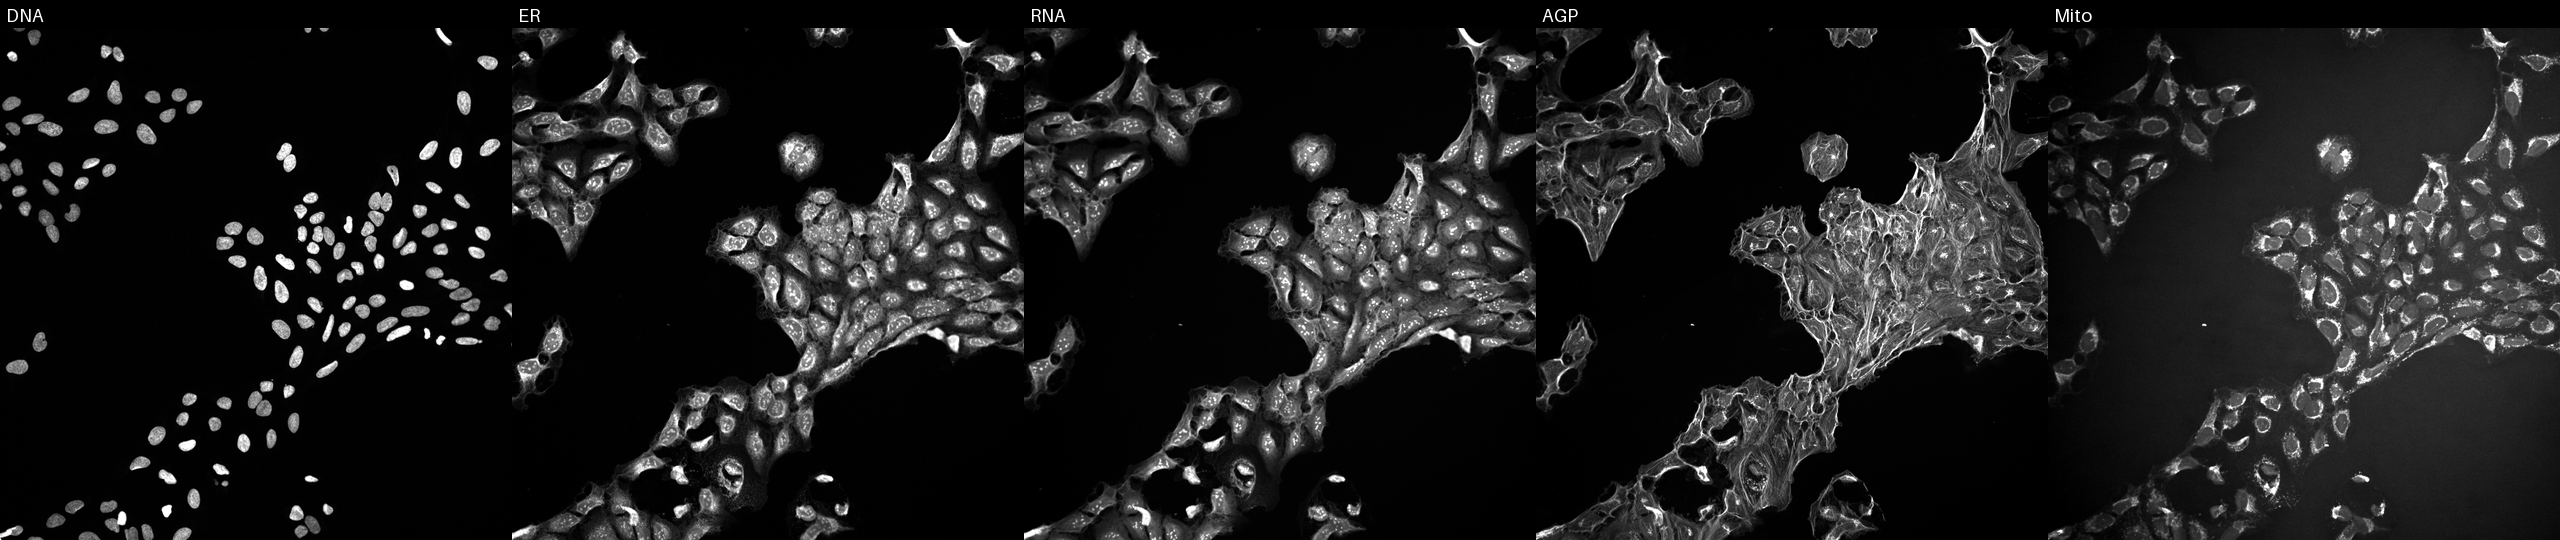
JUMP Cell Painting — TARGET2 plate. U2OS cells exposed to a small-molecule compound (InChIKey JUUFBMODXQKSTD-UHFFFAOYSA-N) [SMILES: CCOC(=O)Nc1ccc(=NCc2ccc(F)cc2)[nH]c1N] (JUMP id JCP2022_042261). Panels show, left to right, DNA (nuclei); ER (endoplasmic reticulum); RNA (nucleoli and cytoplasmic RNA); AGP (actin cytoskeleton, Golgi, and plasma membrane); Mito (mitochondria).